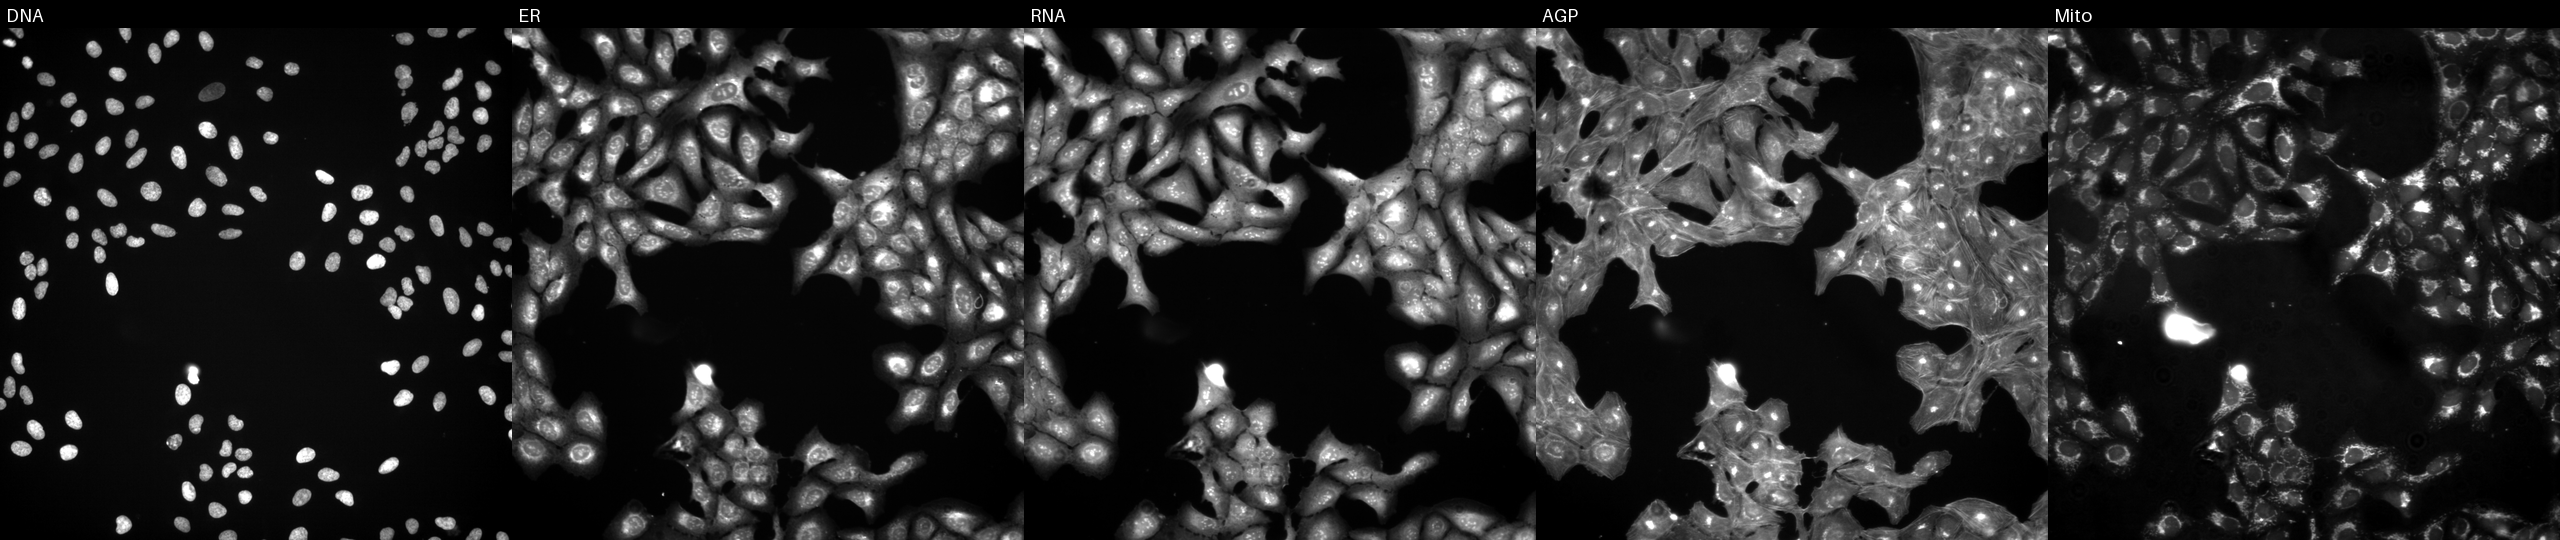
Panels show, left to right, Hoechst 33342, concanavalin A, SYTO 14, phalloidin and WGA, MitoTracker. U2OS osteosarcoma cells perturbed with a small-molecule compound (InChIKey KFAKESMKRPNZTM-UHFFFAOYSA-N) (JUMP id JCP2022_044197). Cell Painting assay, JUMP-CP dataset.